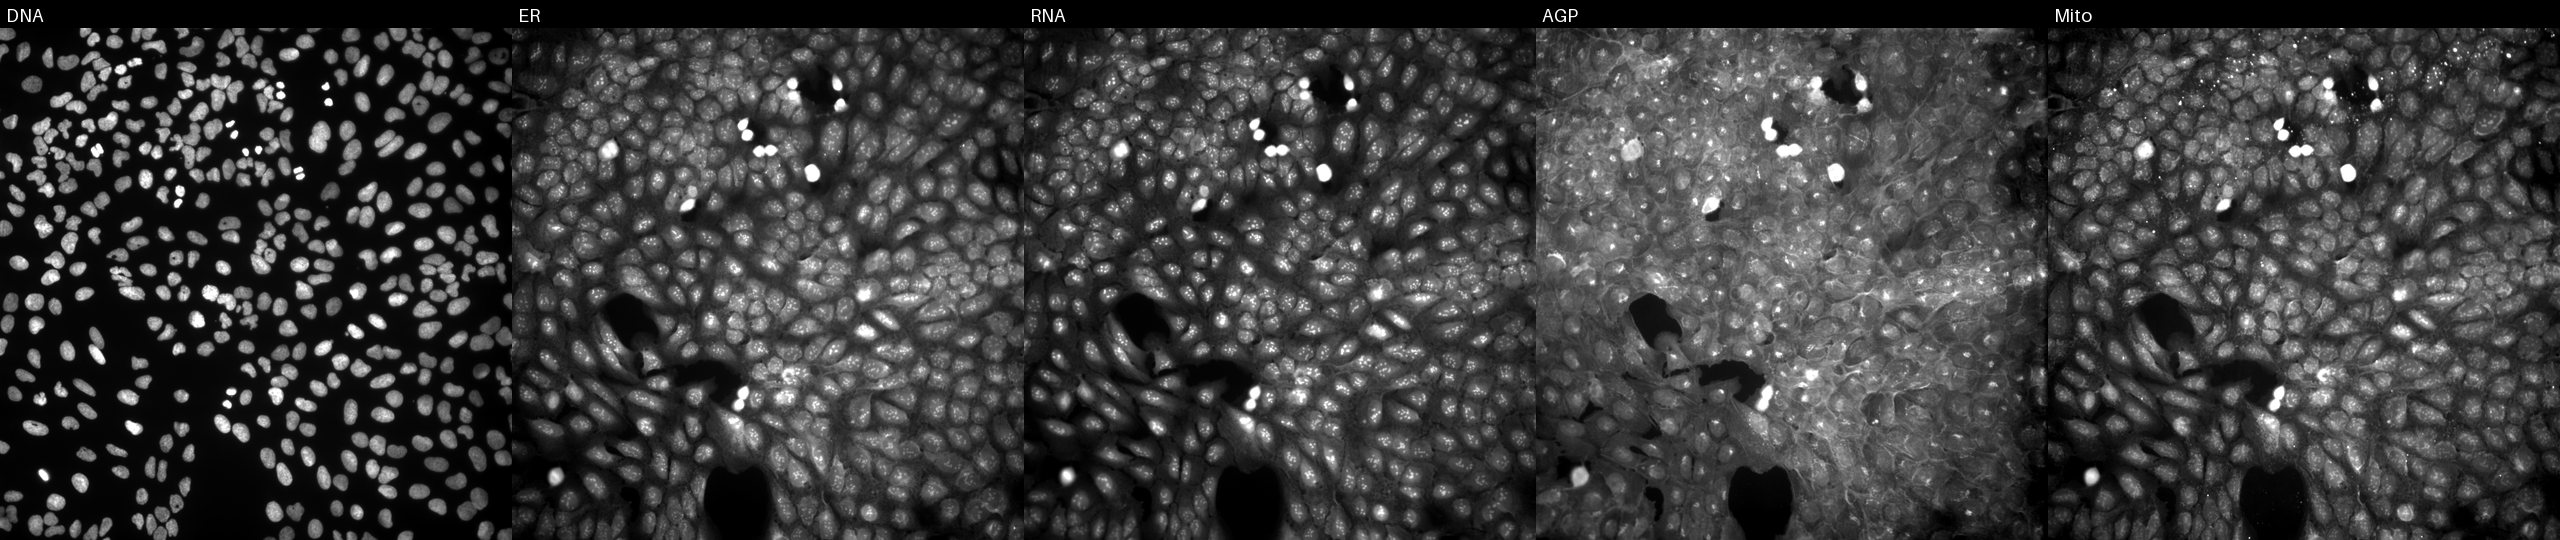
From left to right: DNA, ER, RNA, AGP, and Mito. U2OS osteosarcoma cells treated with DMSO vehicle only (negative control). Cell Painting assay, JUMP-CP dataset. Source 9, plate GR00003382, well R23.